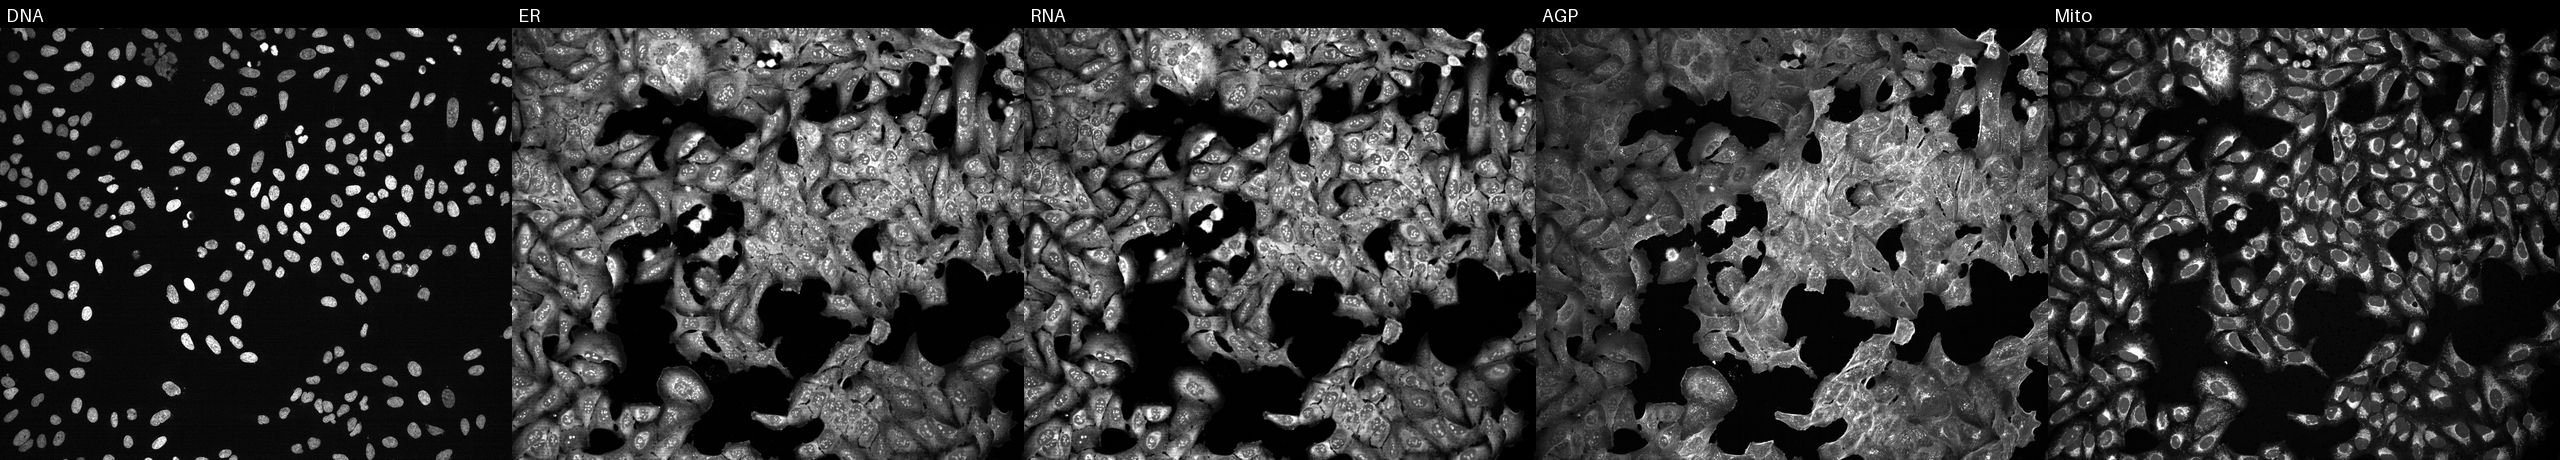
JUMP Cell Painting — CRISPR plate. U2OS cells following CRISPR knockout of REN (JUMP id JCP2022_805900). From left to right: DNA, ER, RNA, AGP, and Mito.